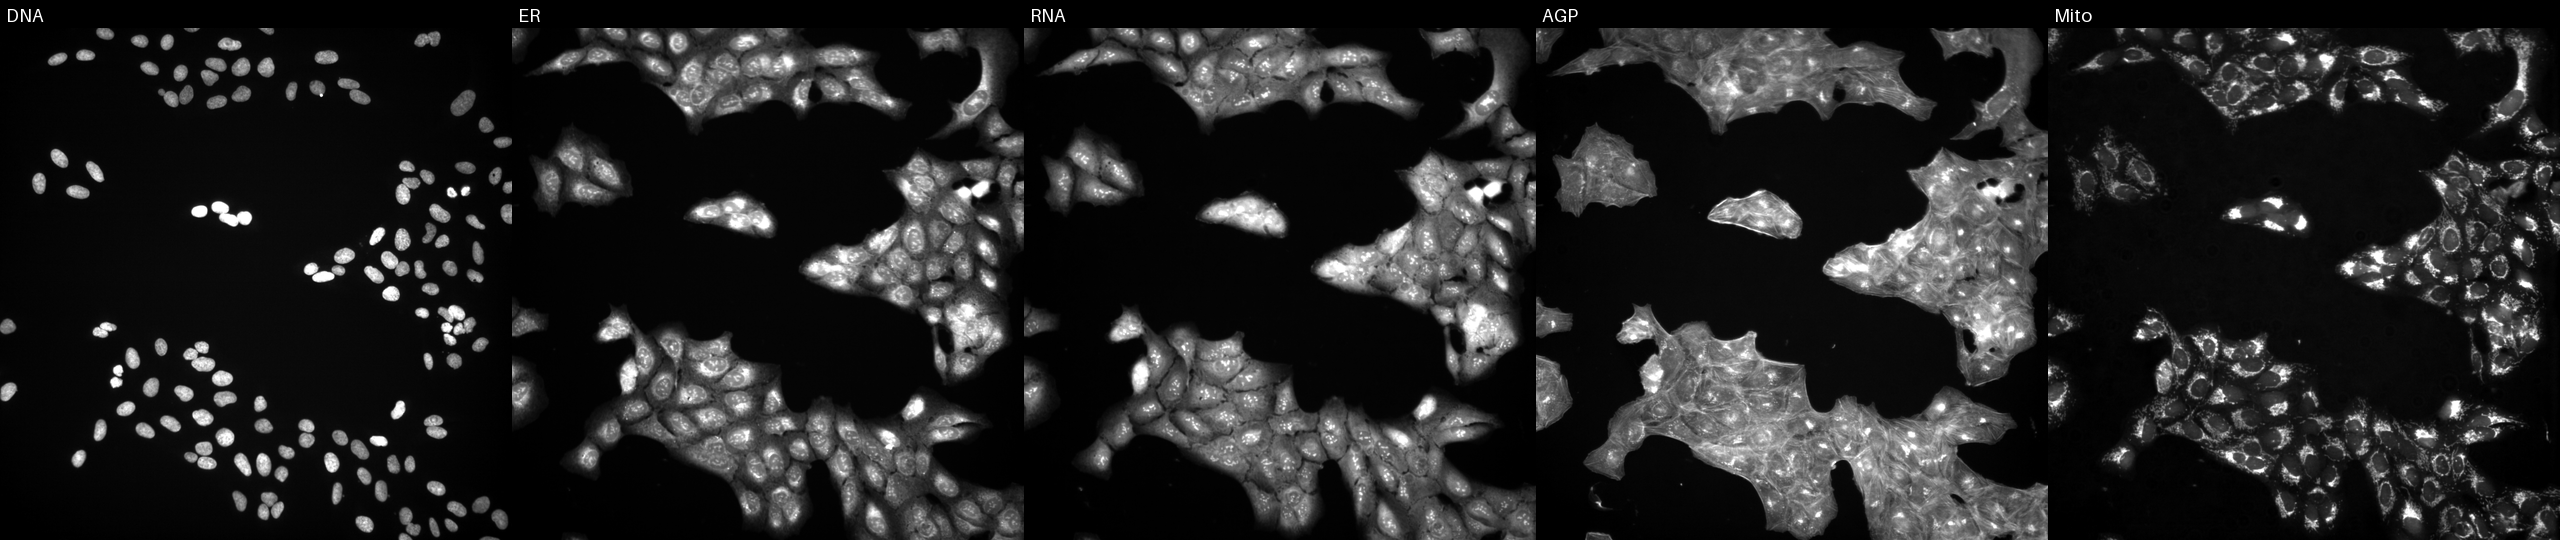
The five panels, left to right, show Hoechst 33342, concanavalin A, SYTO 14, phalloidin and WGA, MitoTracker. U2OS osteosarcoma cells treated with a small-molecule compound (InChIKey VFSVKVQMZDJFQX-UHFFFAOYSA-N) (JUMP id JCP2022_093678). Cell Painting assay, JUMP-CP dataset. Source 3, plate JCPQC051, well C21.